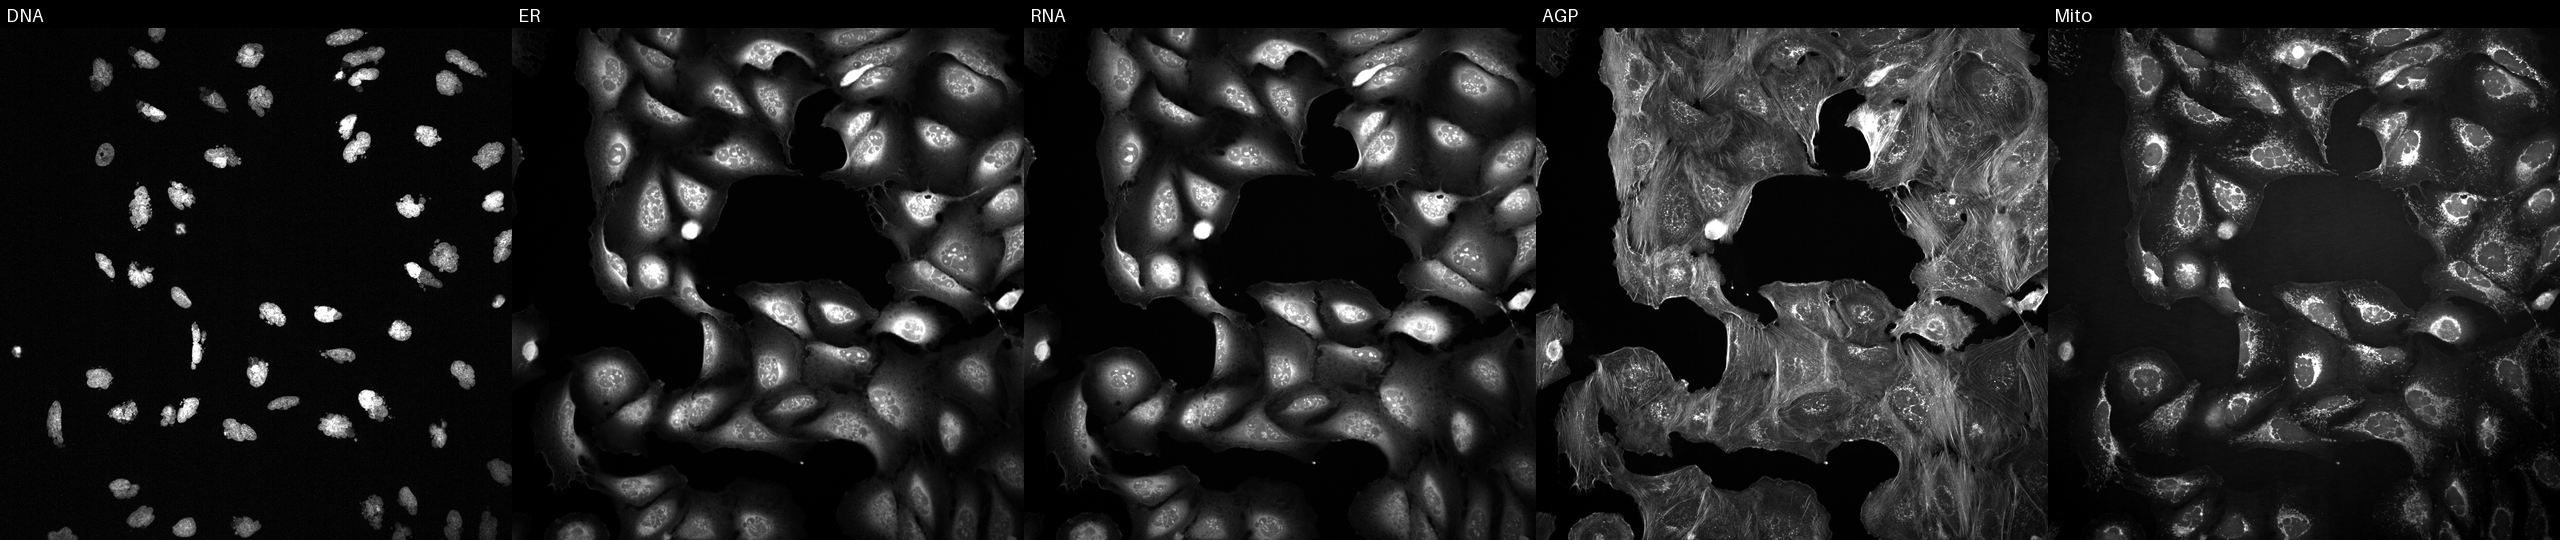
The five panels, left to right, show DNA, ER, RNA, AGP, and Mito. U2OS osteosarcoma cells exposed to the positive-control compound AMG900 (JUMP id JCP2022_037716). Cell Painting assay, JUMP-CP dataset. Source 2, plate 1053600674, well L15.